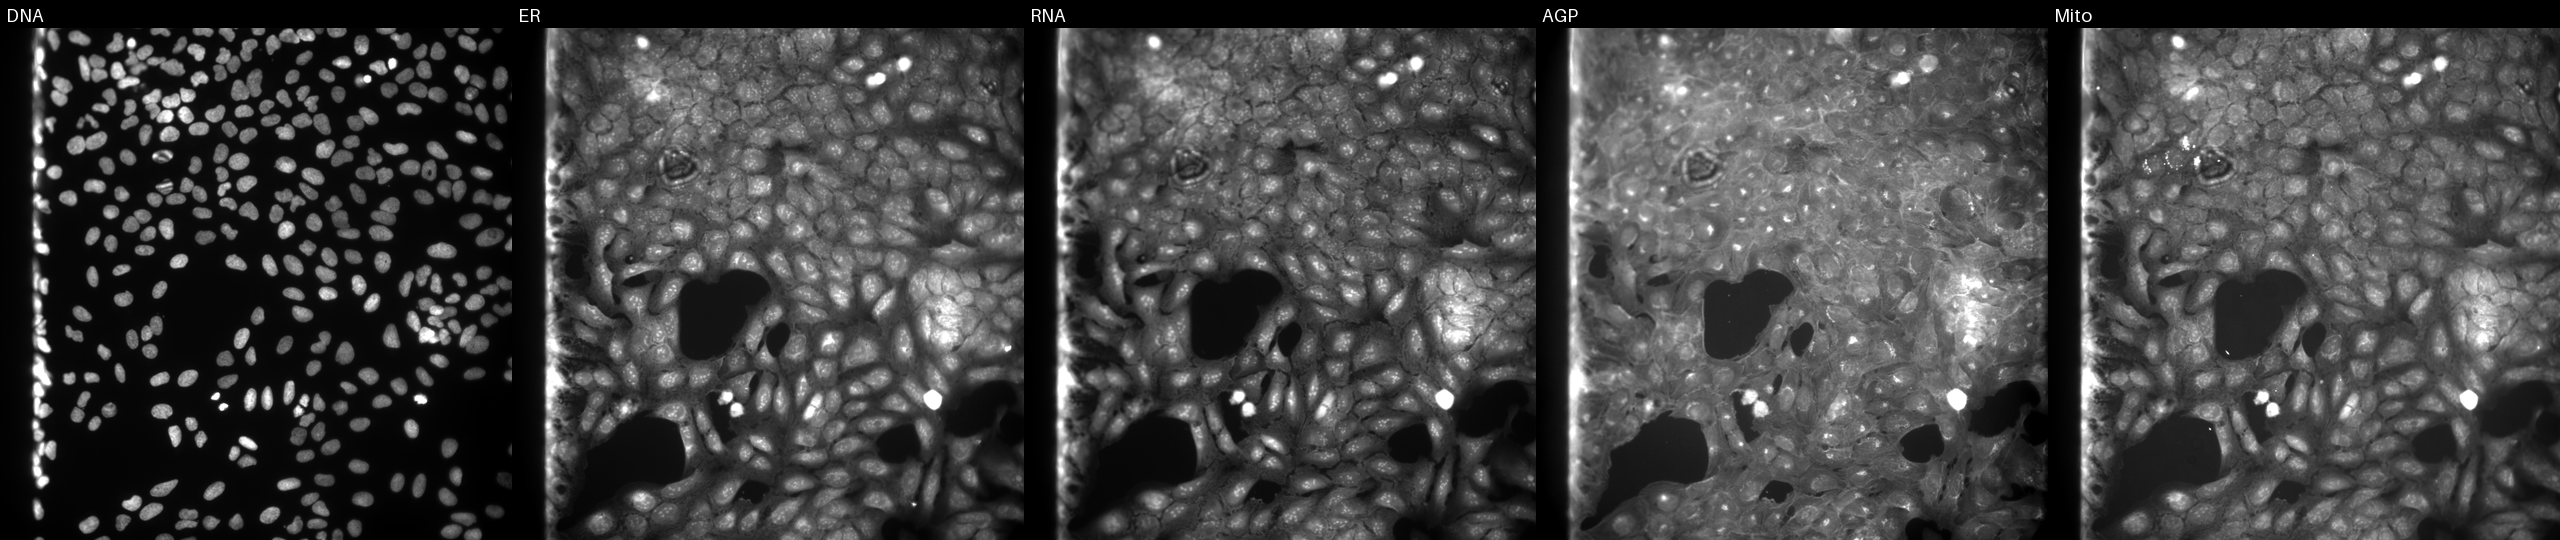
Channels (left→right): DNA (nuclei); ER (endoplasmic reticulum); RNA (nucleoli and cytoplasmic RNA); AGP (actin cytoskeleton, Golgi, and plasma membrane); Mito (mitochondria). U2OS osteosarcoma cells exposed to a small-molecule compound (InChIKey WEBULUVFDZSBFP-UHFFFAOYSA-N) (JUMP id JCP2022_098145). Cell Painting assay, JUMP-CP dataset.